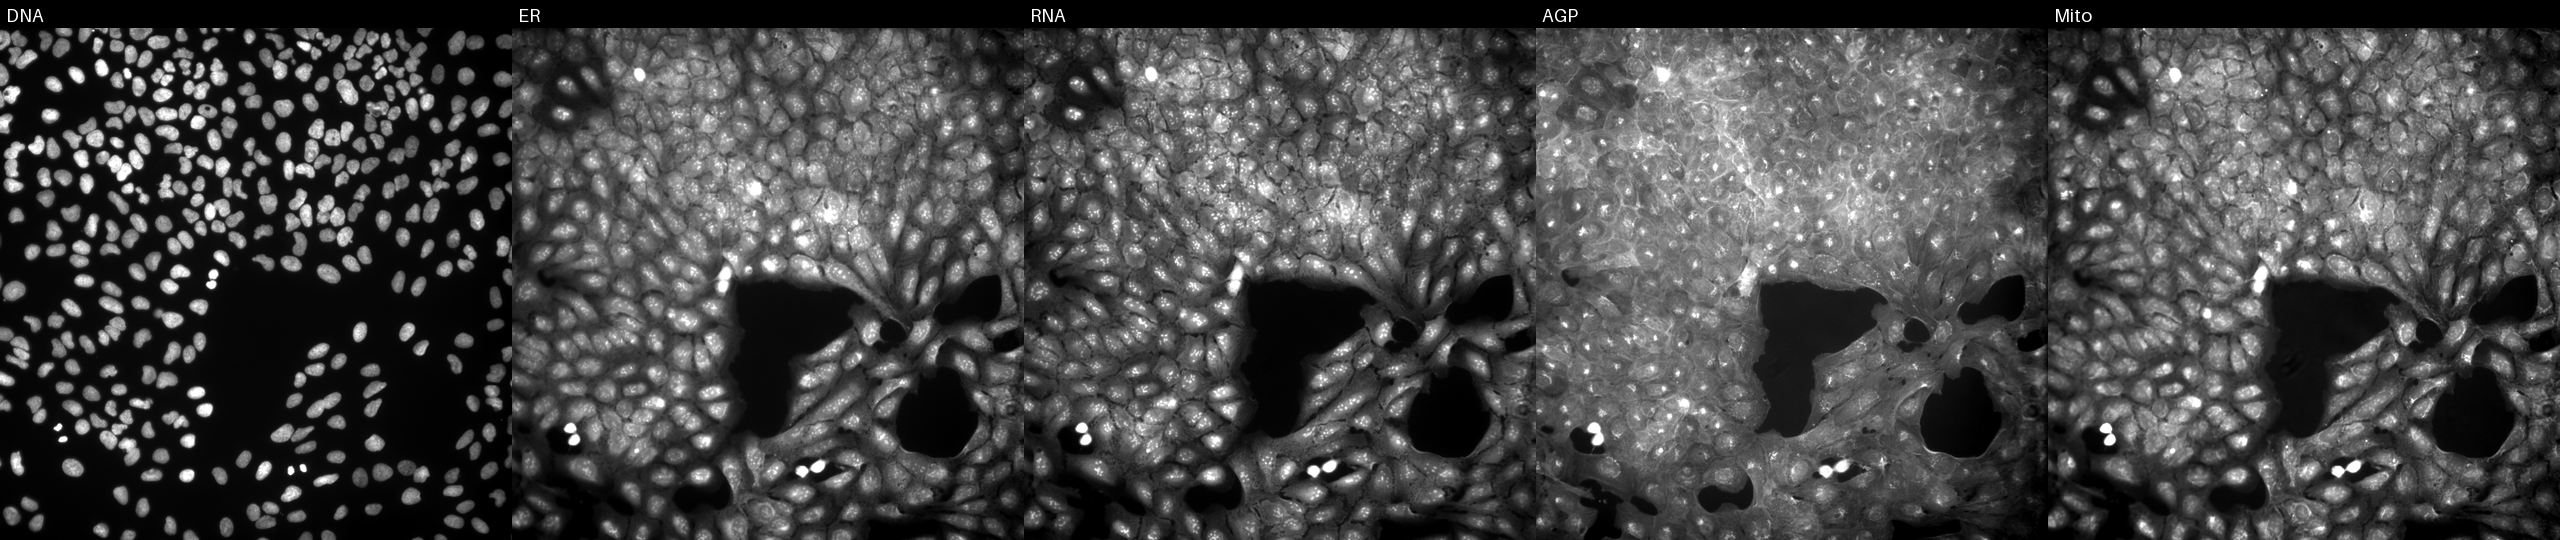
Five-channel Cell Painting image of U2OS cells perturbed with a small-molecule compound (InChIKey GTWBRKGVDSGPPK-UHFFFAOYSA-N) [SMILES: O=C(CCc1ccccc1)OCC(=O)c1ccc([N+](=O)[O-])cc1]. Channels (left→right): DNA, ER, RNA, AGP, and Mito.